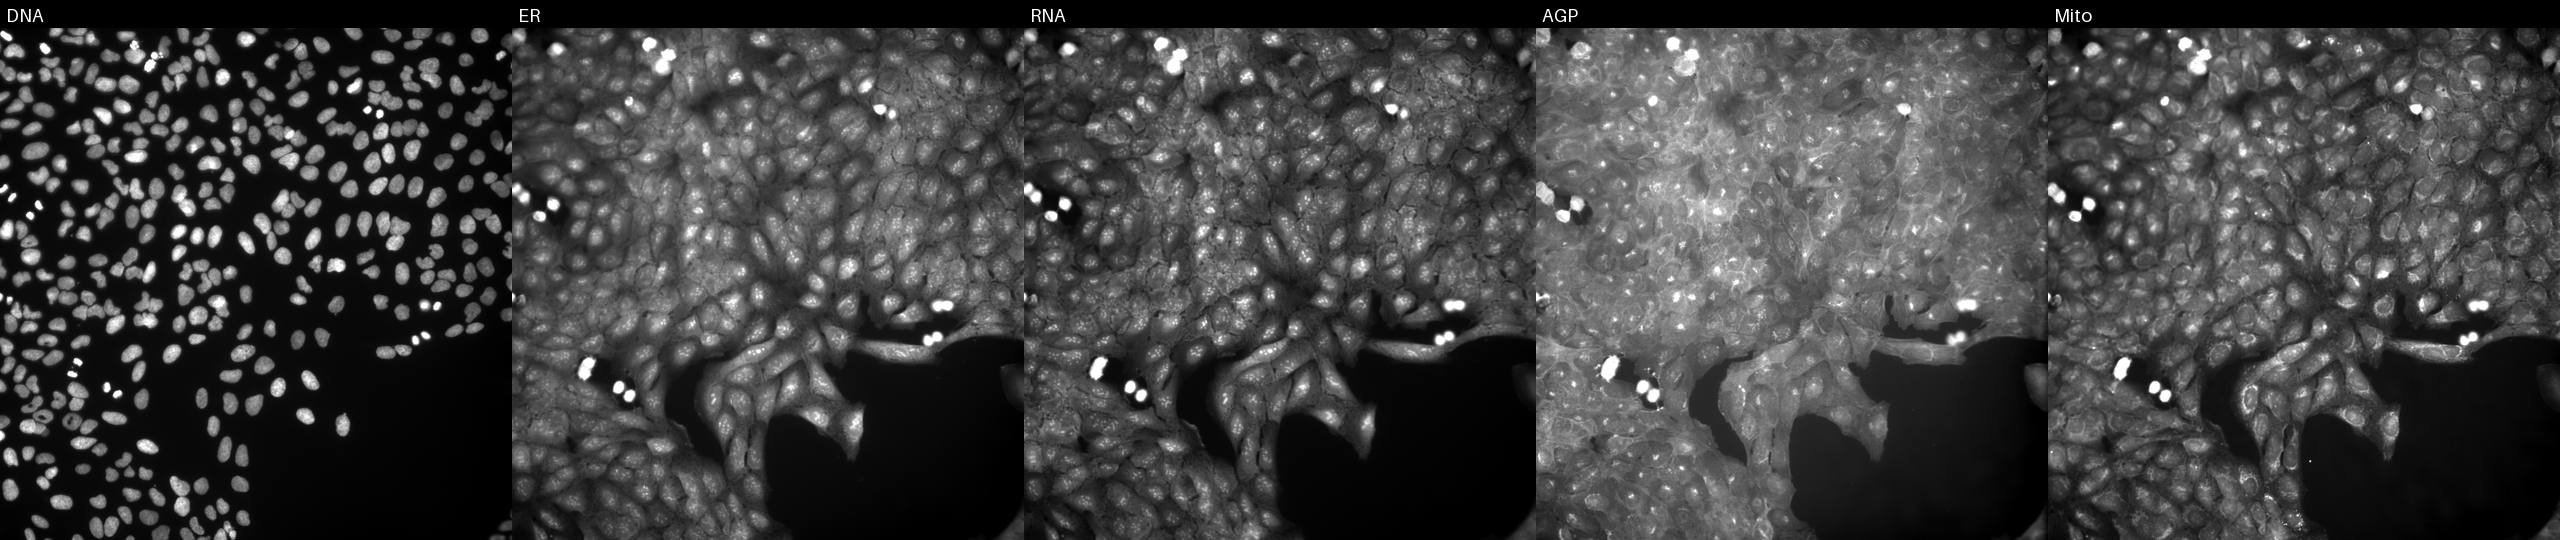
Channels (left→right): DNA, ER, RNA, AGP, and Mito. U2OS osteosarcoma cells exposed to a small-molecule compound (JUMP id JCP2022_081129). Cell Painting assay, JUMP-CP dataset. Source 9, plate GR00003381, well R43.